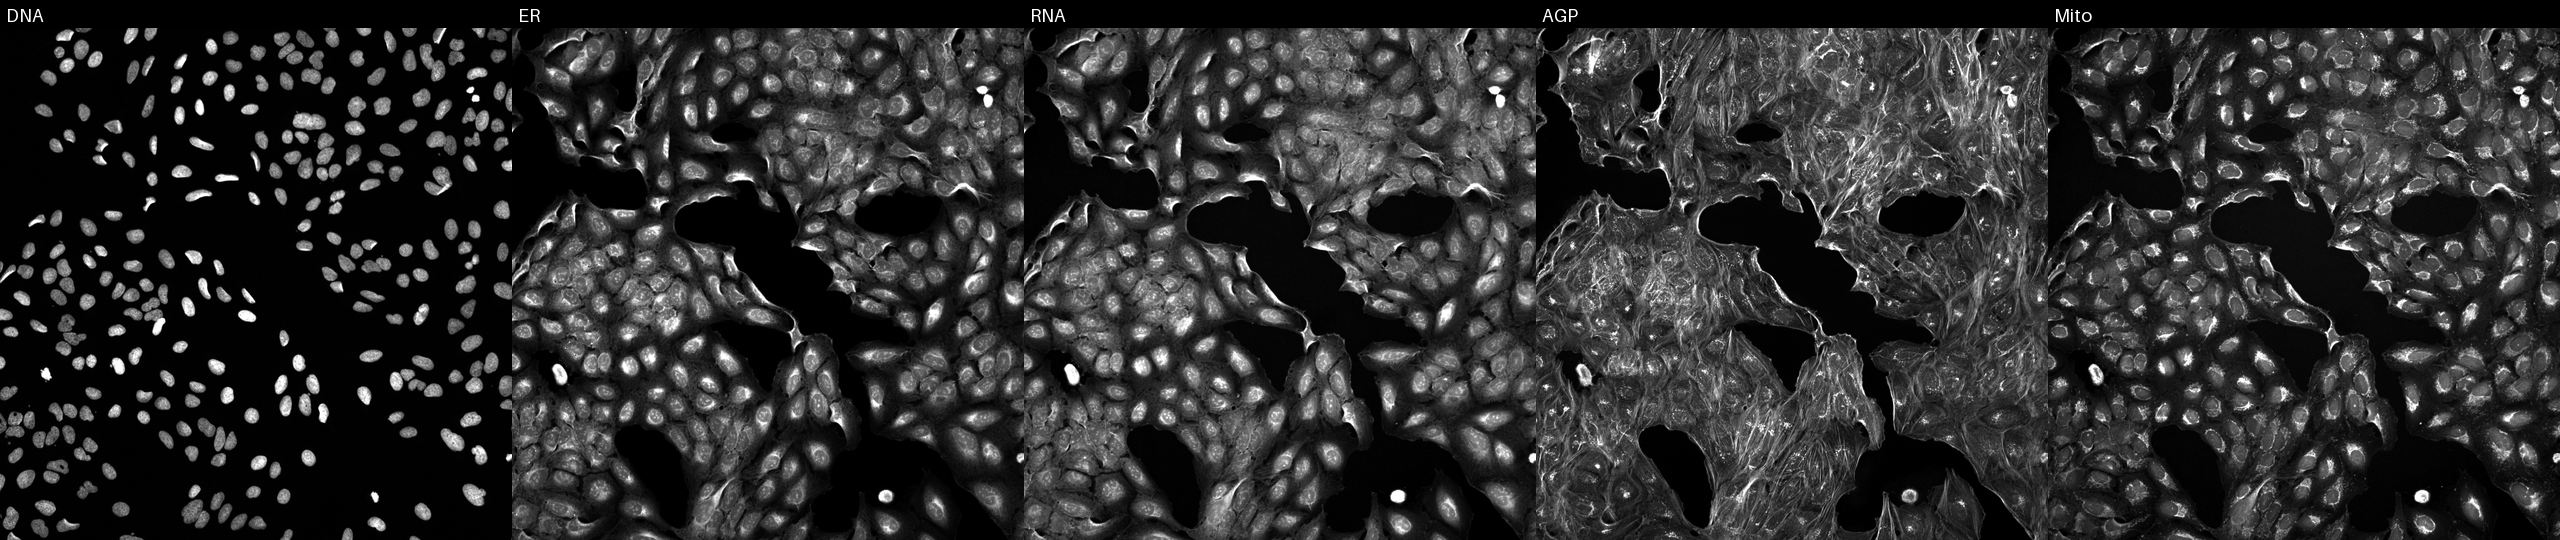
U2OS cells, Cell Painting assay, perturbed with a small-molecule compound. From left to right: DNA (nuclei); ER (endoplasmic reticulum); RNA (nucleoli and cytoplasmic RNA); AGP (actin cytoskeleton, Golgi, and plasma membrane); Mito (mitochondria). Each panel is percentile-stretched 16-bit fluorescence.